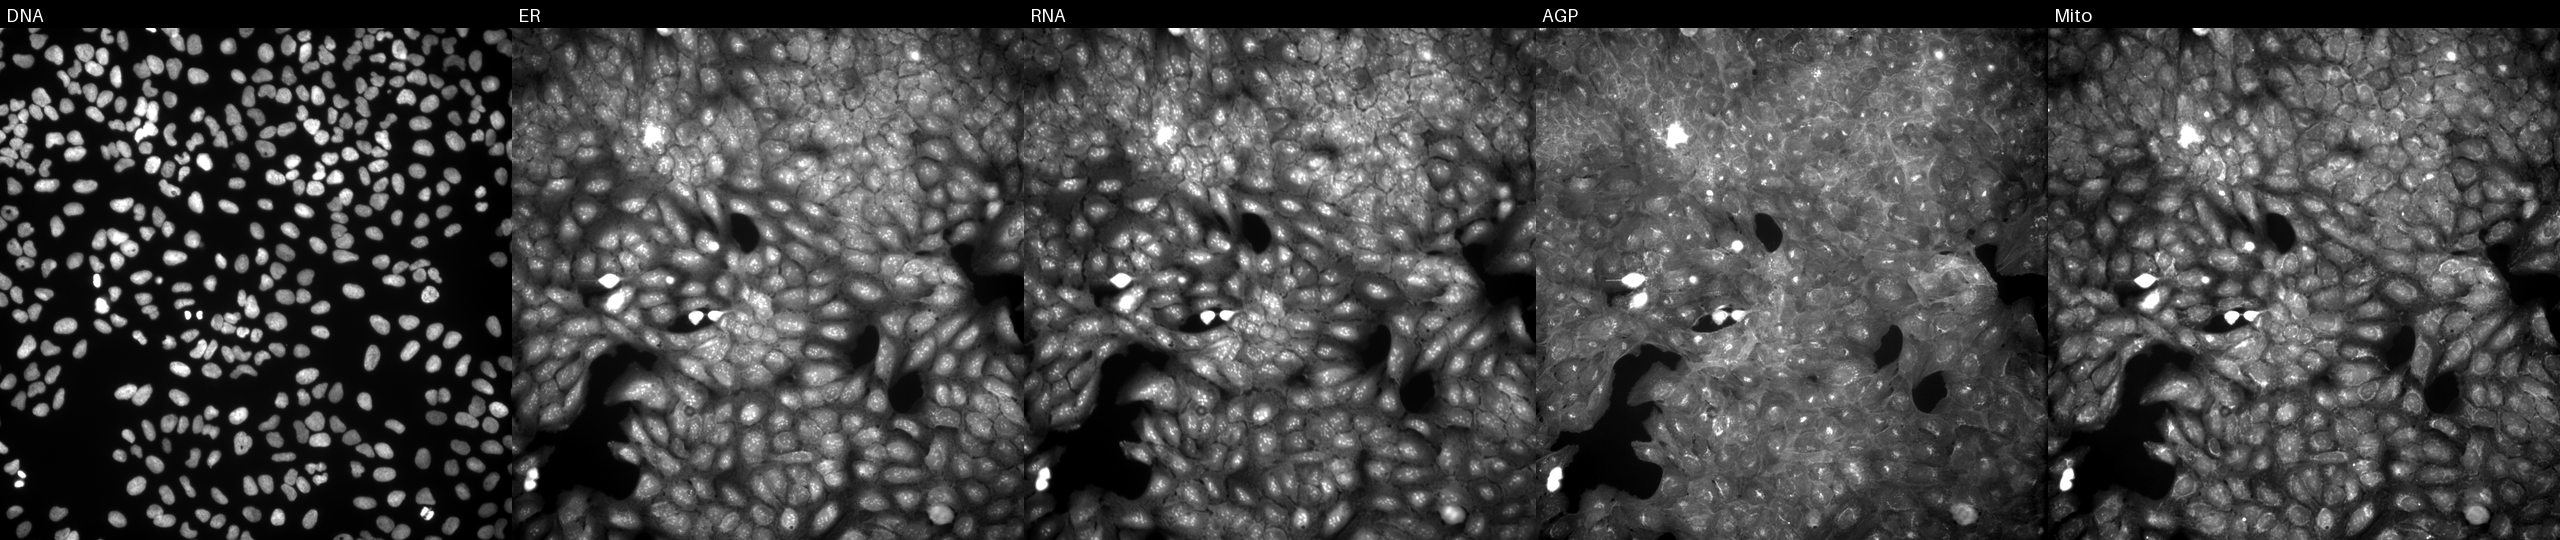
Five-channel Cell Painting image of U2OS cells exposed to a small-molecule compound. The five panels, left to right, show DNA, ER, RNA, AGP, and Mito. Source 9, plate GR00003381, well K34.